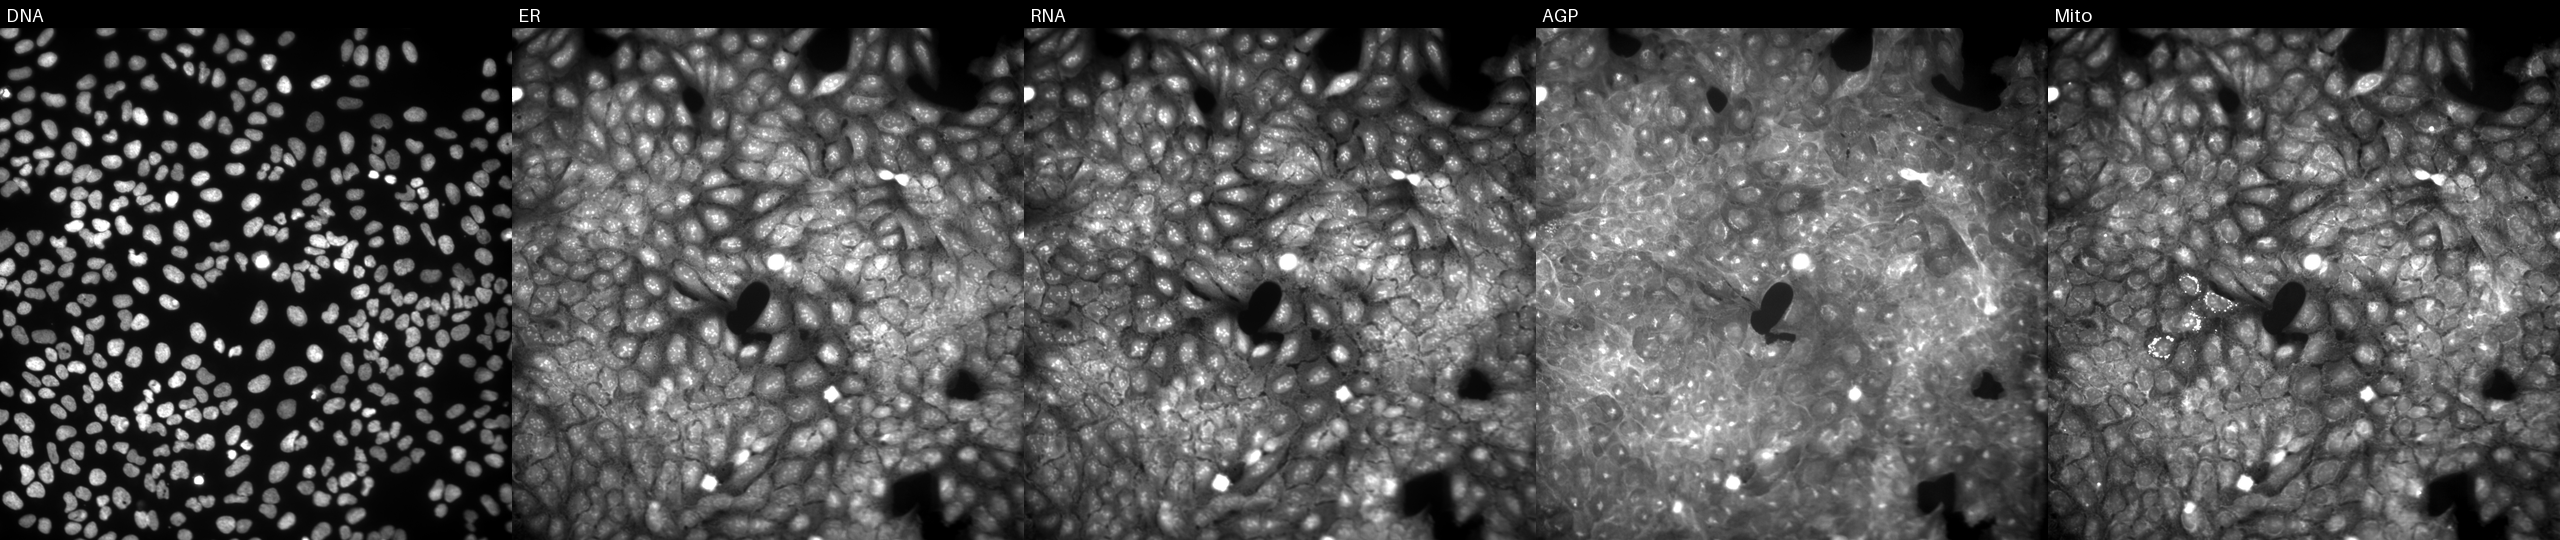
This image strip shows the five Cell Painting channels for a single field of U2OS cells exposed to a small-molecule compound (InChIKey NZEXBHPZEQDICK-UHFFFAOYSA-N). From left to right: Hoechst 33342, concanavalin A, SYTO 14, phalloidin and WGA, MitoTracker.